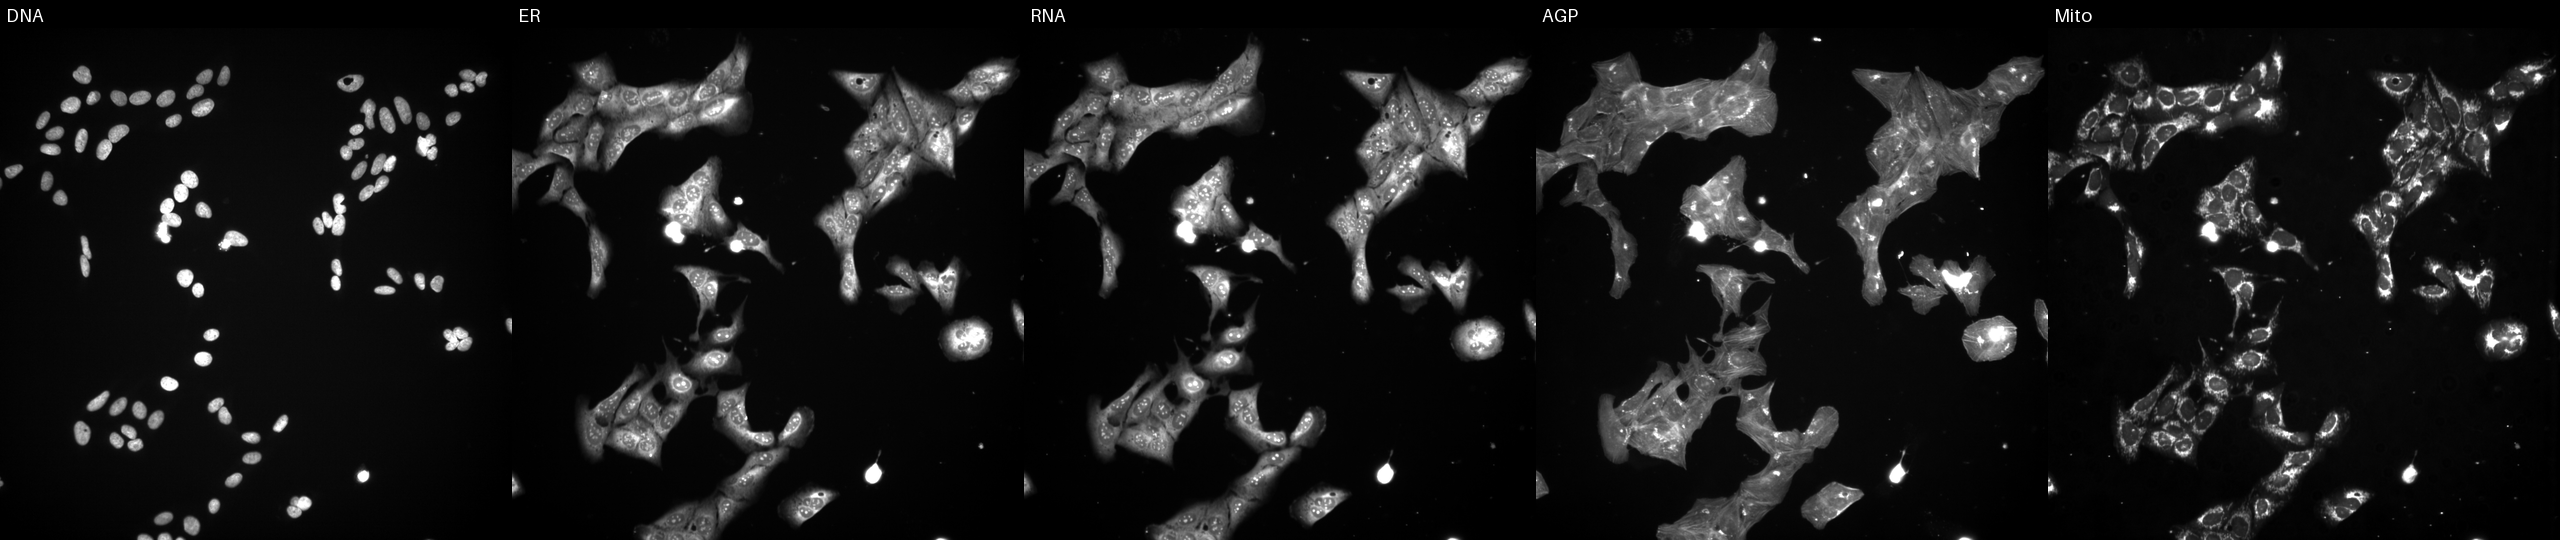
The five panels, left to right, show DNA, ER, RNA, AGP, and Mito. U2OS osteosarcoma cells exposed to a small-molecule compound (JUMP id JCP2022_102083). Cell Painting assay, JUMP-CP dataset.